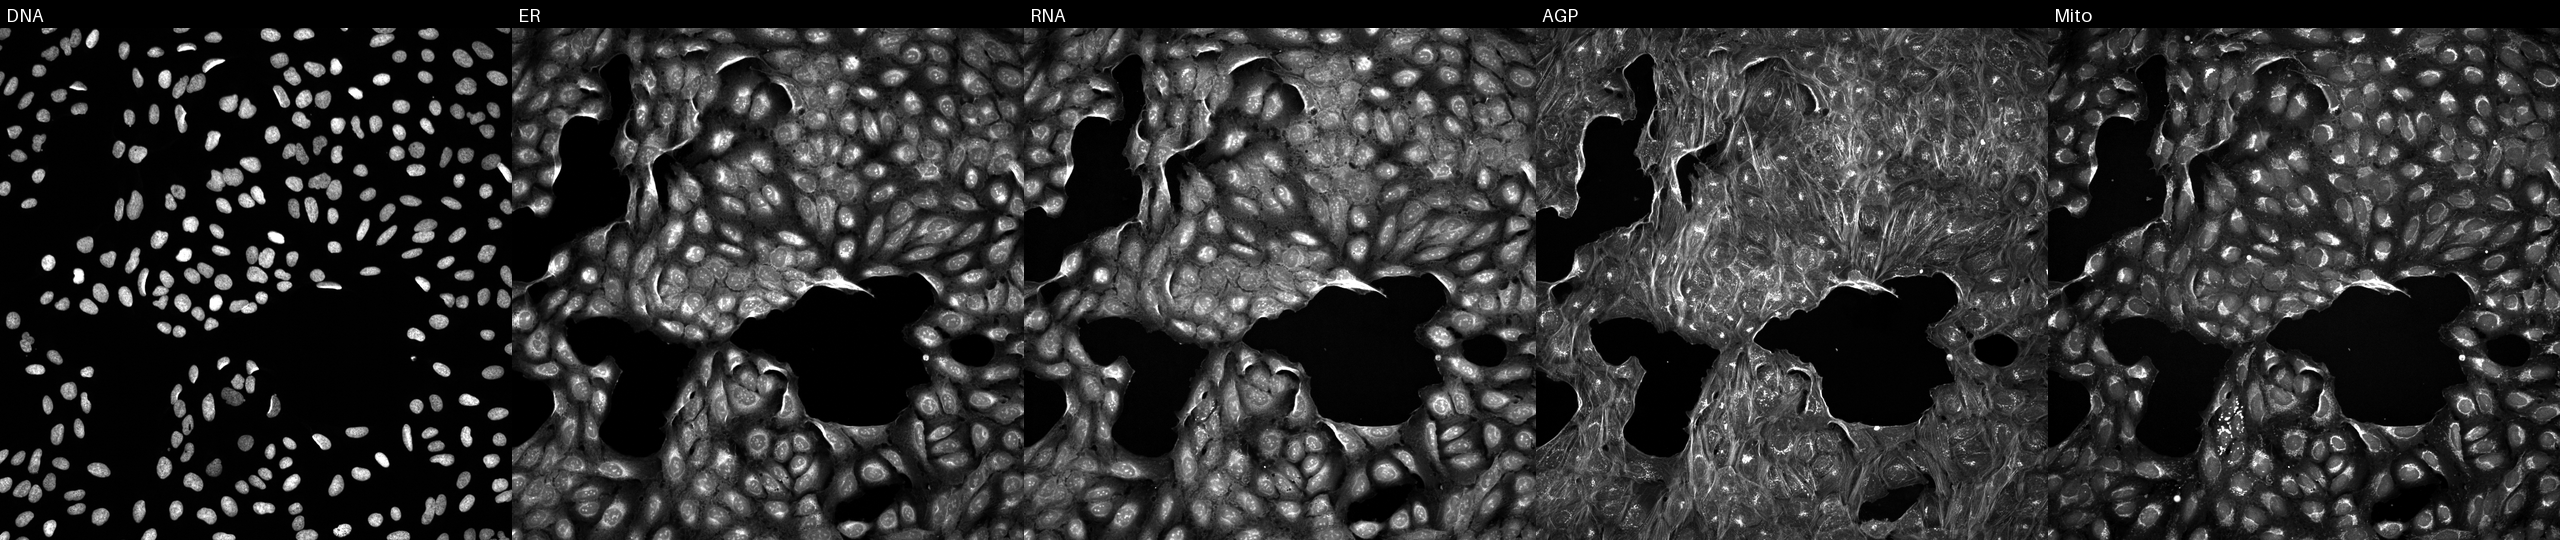
JUMP Cell Painting — TARGET2 plate. U2OS cells treated with a small-molecule compound (InChIKey KAQKFAOMNZTLHT-UHFFFAOYSA-N). Panels show, left to right, DNA (nuclei); ER (endoplasmic reticulum); RNA (nucleoli and cytoplasmic RNA); AGP (actin cytoskeleton, Golgi, and plasma membrane); Mito (mitochondria). Source 5, plate ACPJUM032, well L21.